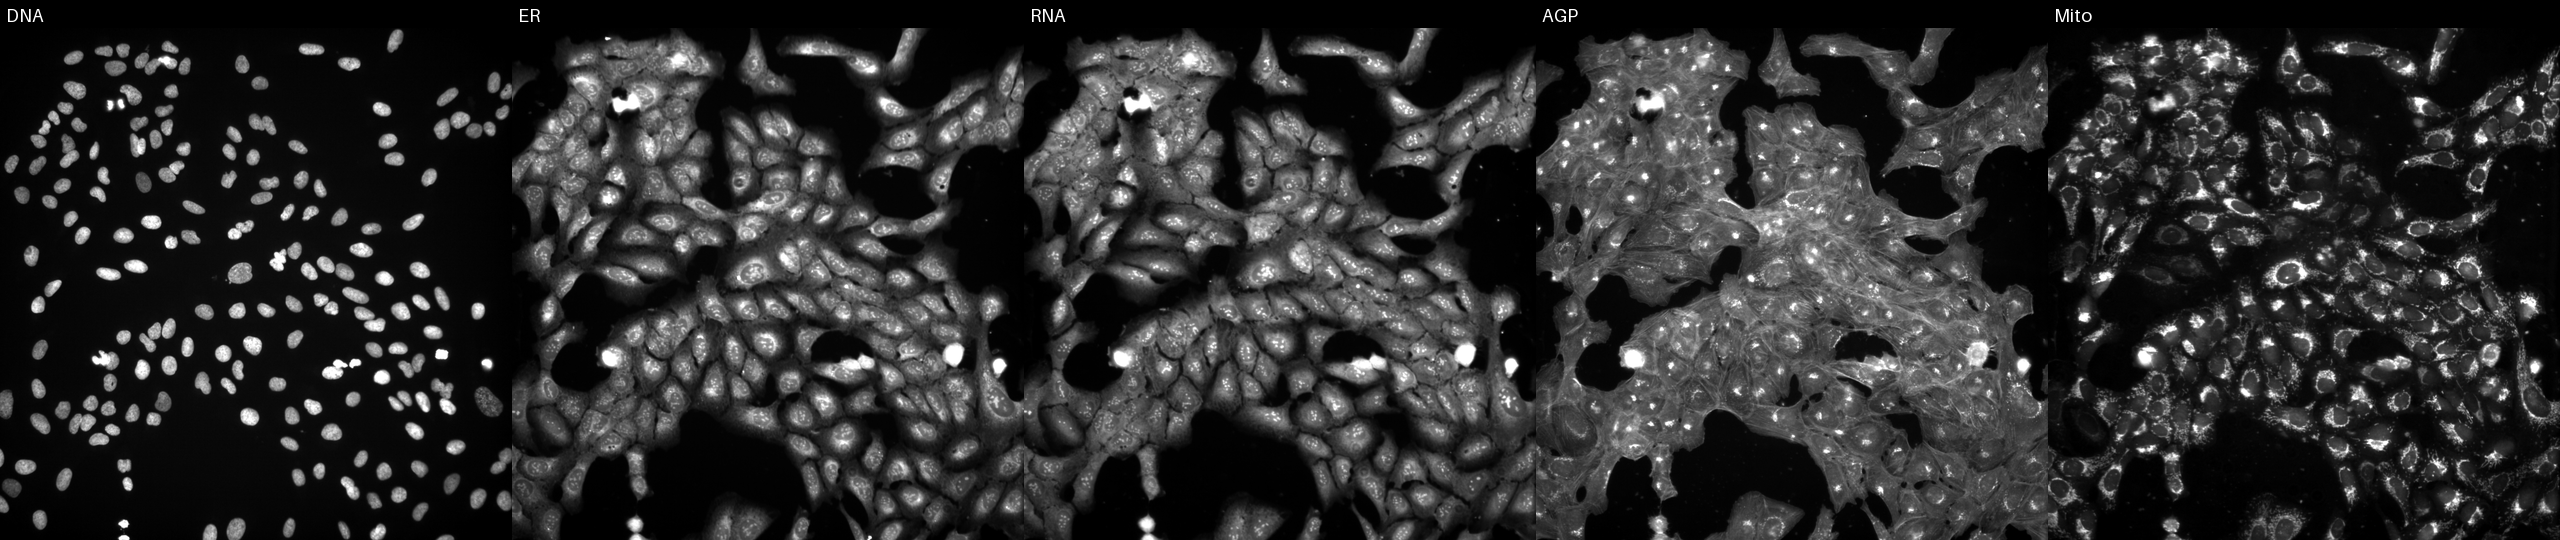
High-content fluorescence microscopy (Cell Painting). Cell line: U2OS. Perturbation: untreated (empty-well control). Channels (left→right): DNA (nuclei); ER (endoplasmic reticulum); RNA (nucleoli and cytoplasmic RNA); AGP (actin cytoskeleton, Golgi, and plasma membrane); Mito (mitochondria).